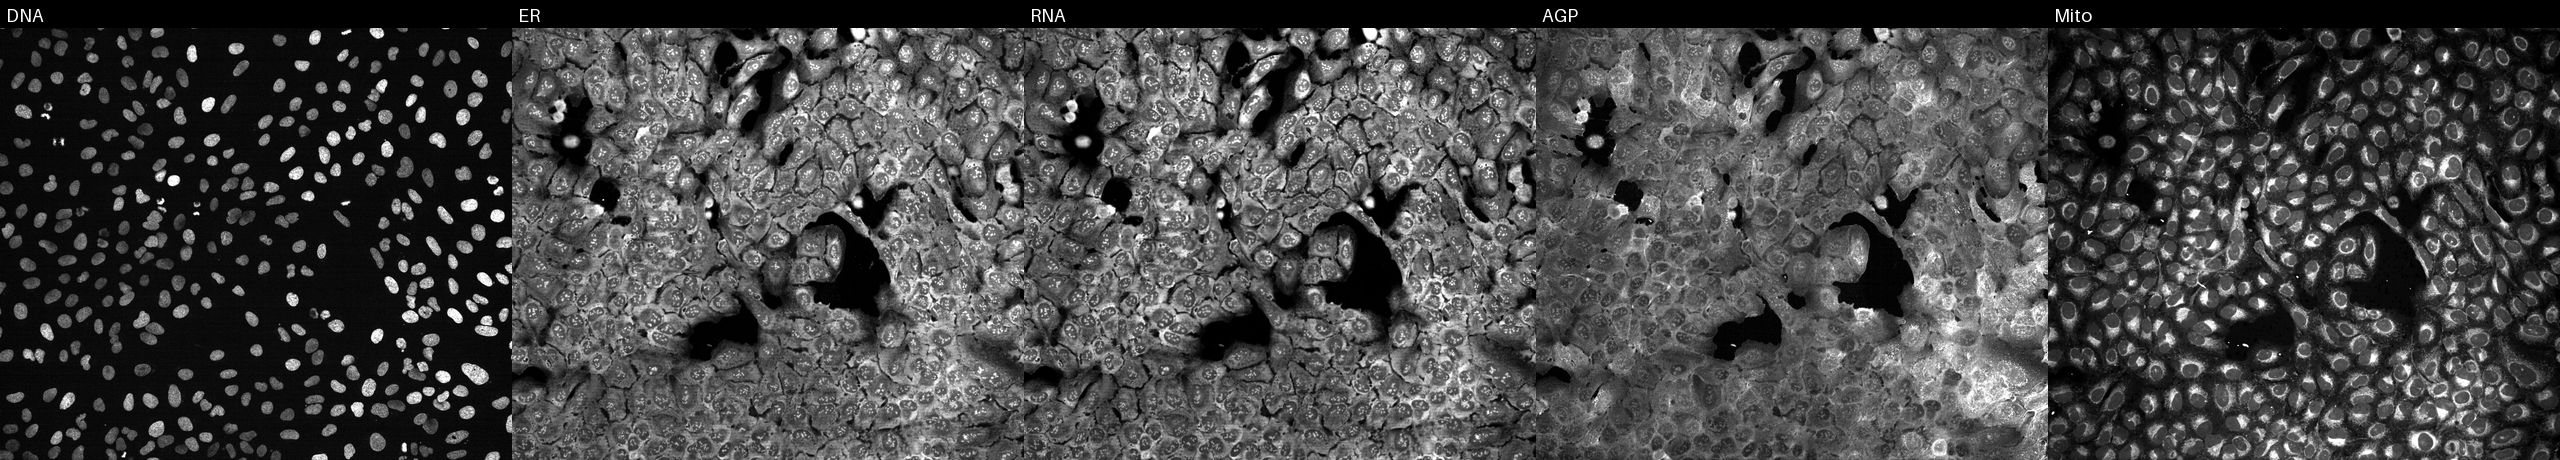
U2OS cells, Cell Painting assay, with SPTLC3 knocked out by CRISPR (JUMP id JCP2022_806757). From left to right: DNA, ER, RNA, AGP, and Mito. Each panel is percentile-stretched 16-bit fluorescence. Source 13, plate CP-CC9-R2-01, well G07.